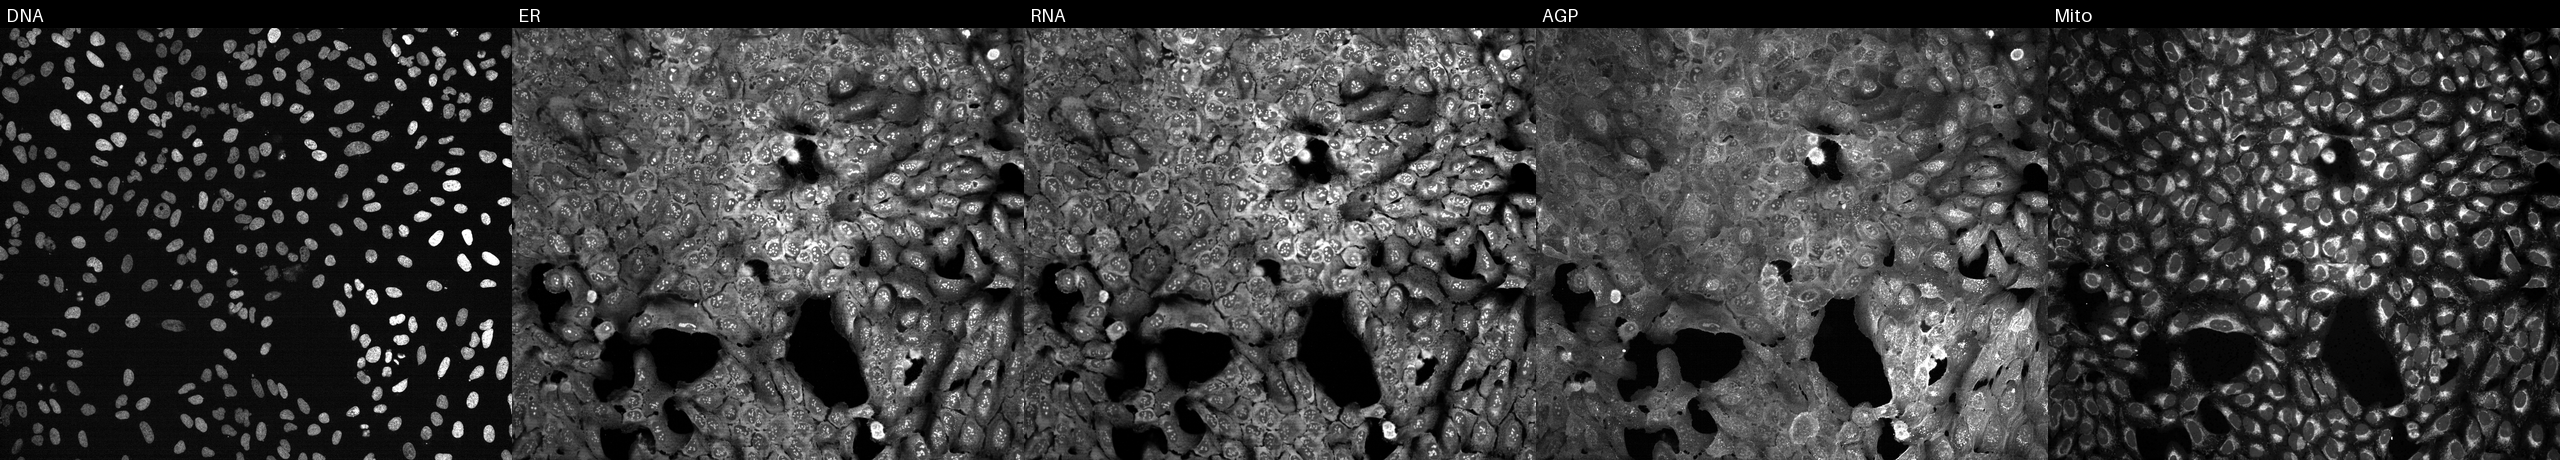
This image strip shows the five Cell Painting channels for a single field of U2OS cells CRISPR-edited to disrupt PMM2. Panels show, left to right, Hoechst 33342, concanavalin A, SYTO 14, phalloidin and WGA, MitoTracker.